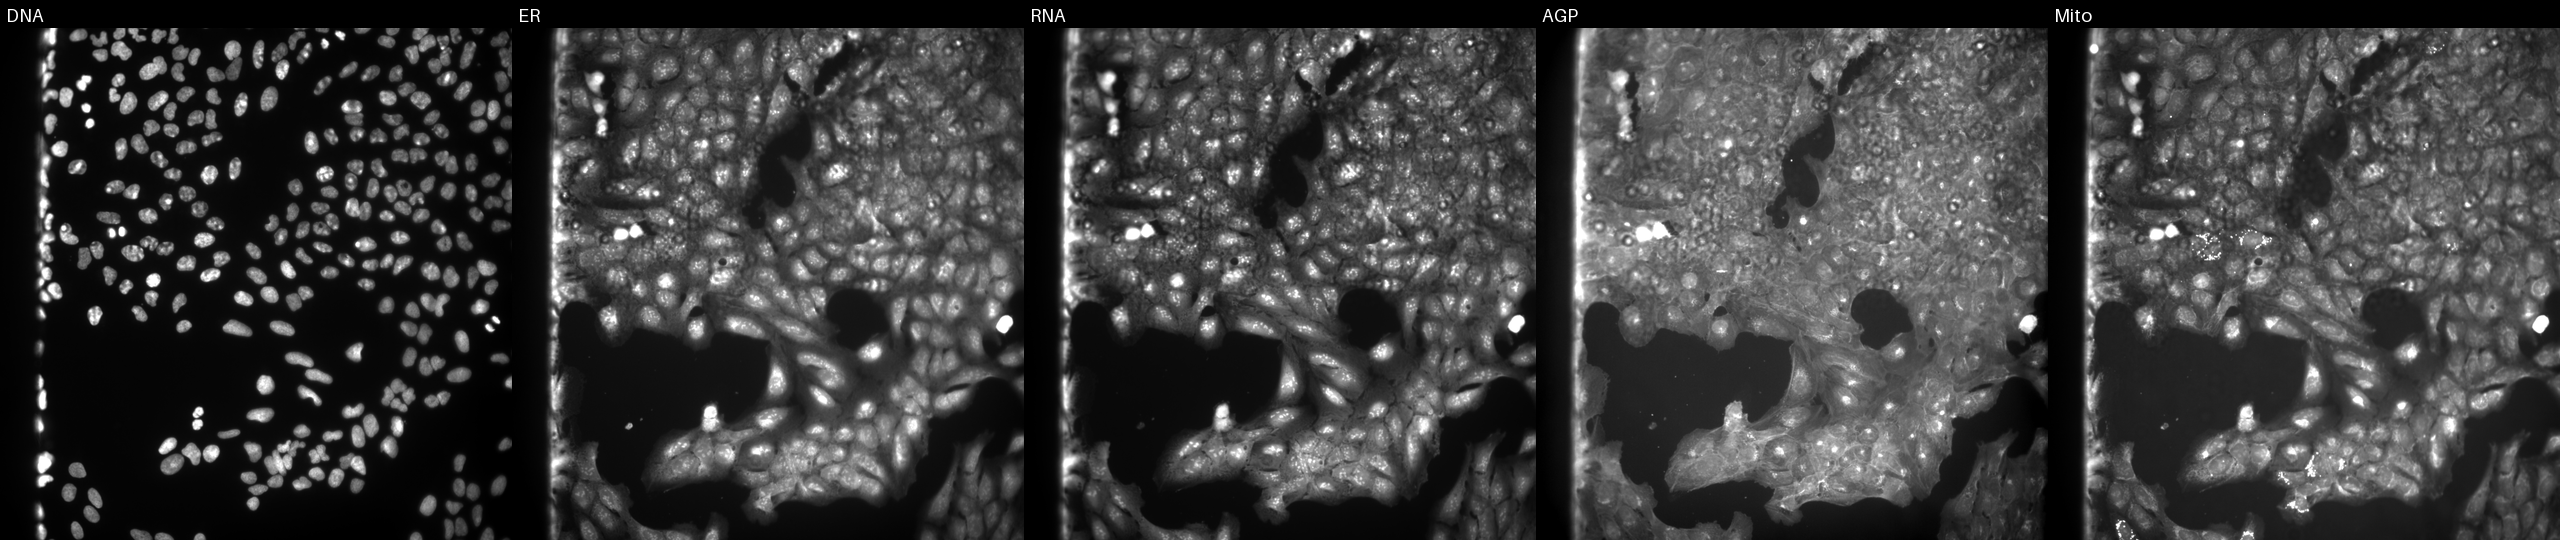
Five-channel Cell Painting image of U2OS cells exposed to the positive-control compound quinidine (JUMP id JCP2022_050797). From left to right: Hoechst 33342, concanavalin A, SYTO 14, phalloidin and WGA, MitoTracker. Source 9, plate GR00003382, well G01.